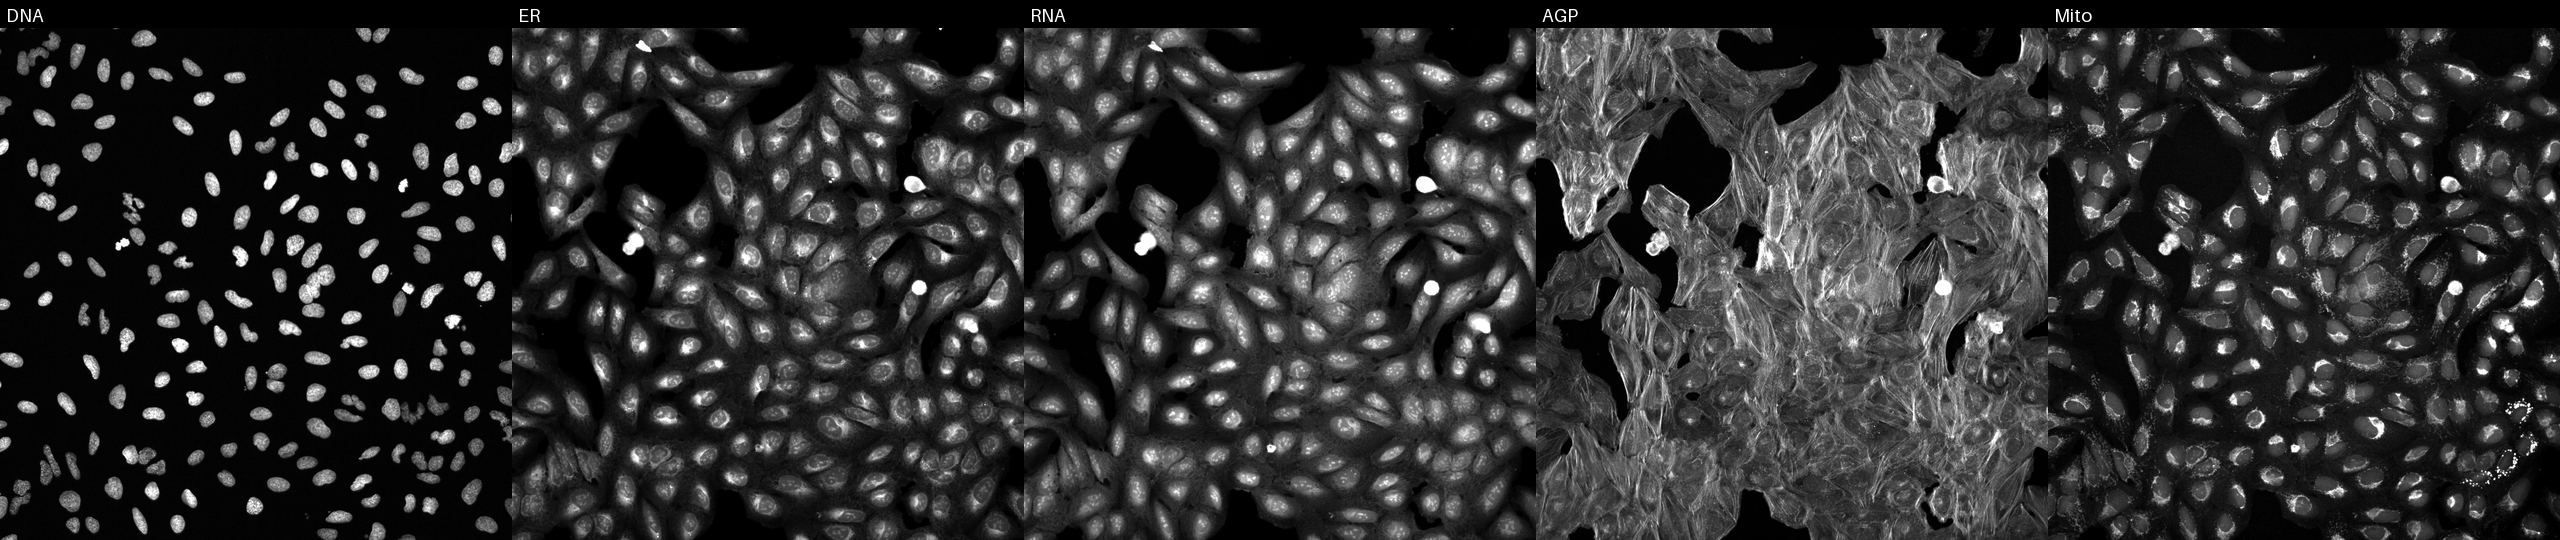
This image strip shows the five Cell Painting channels for a single field of U2OS cells perturbed with a small-molecule compound (InChIKey QQGWEXFLMJGCAL-UHFFFAOYSA-N). Channels (left→right): DNA, ER, RNA, AGP, and Mito.